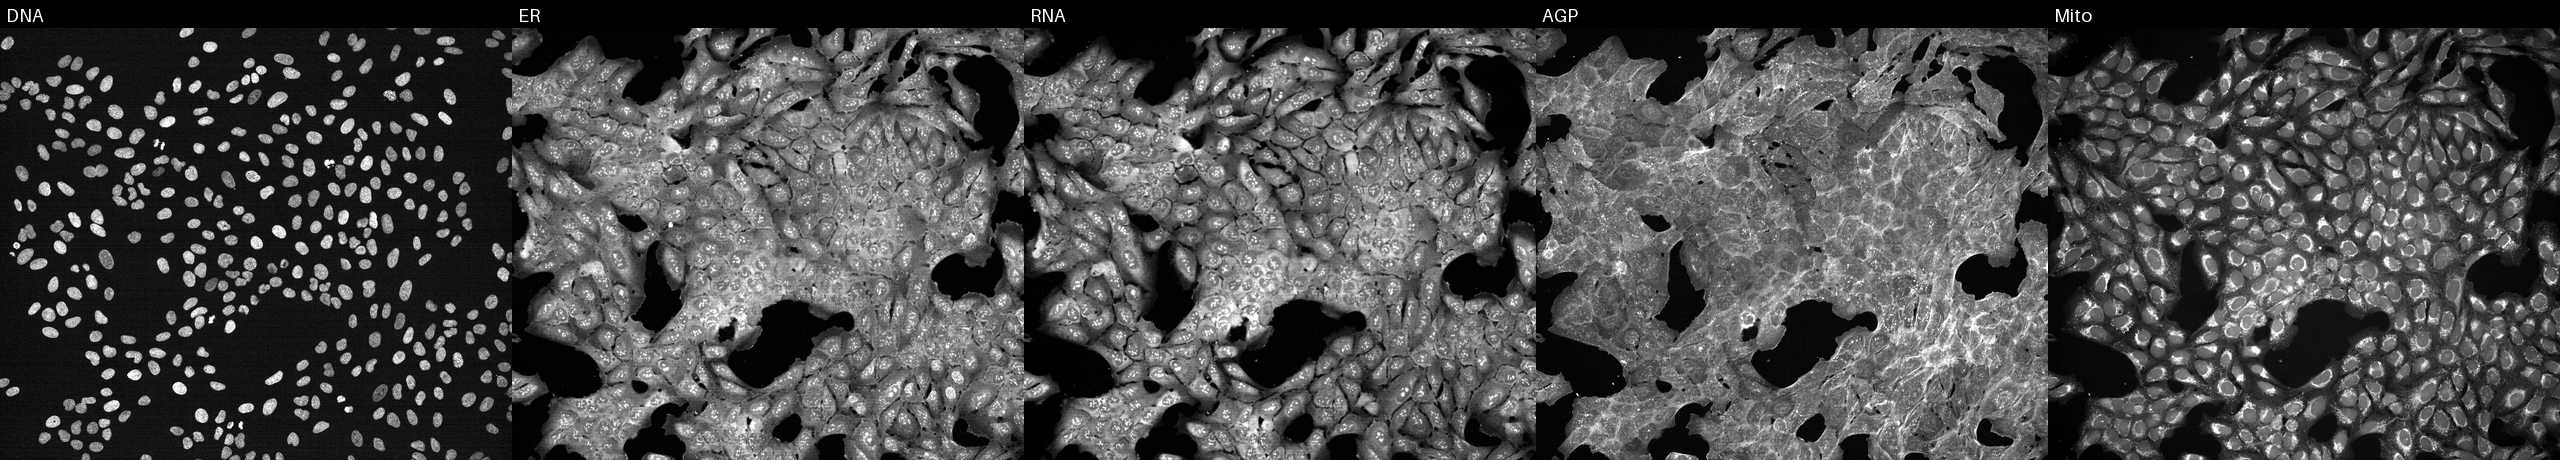
High-content fluorescence microscopy (Cell Painting). Cell line: U2OS. Perturbation: treated with a small-molecule compound (InChIKey FNYLWPVRPXGIIP-UHFFFAOYSA-N) (JUMP id JCP2022_021857). Channels (left→right): DNA, ER, RNA, AGP, and Mito.